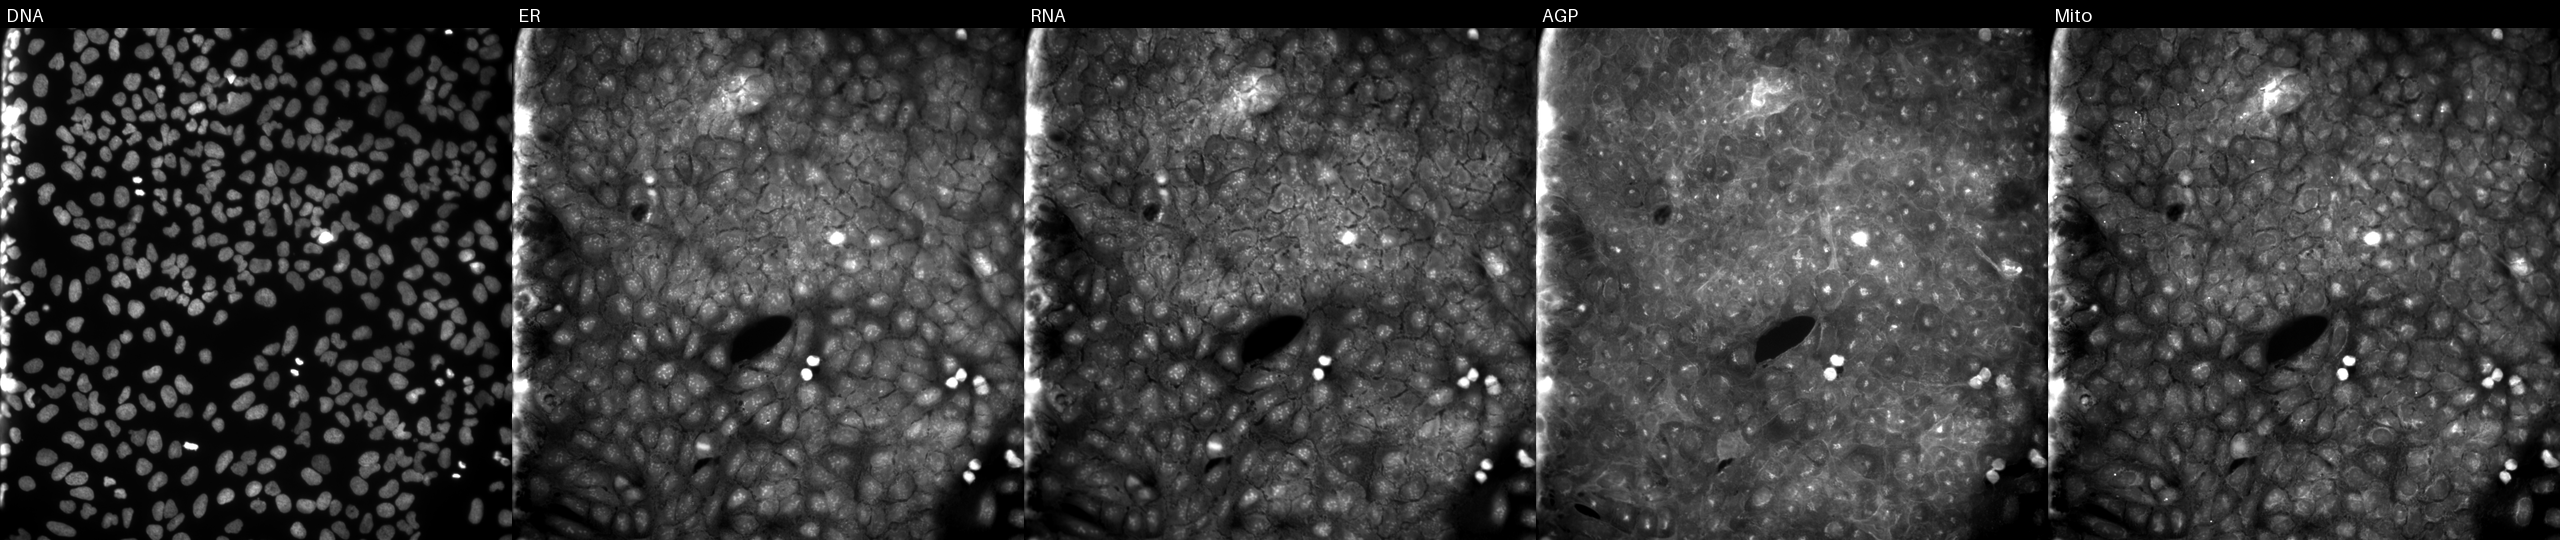
U2OS cells, Cell Painting assay, exposed to a small-molecule compound (InChIKey LFVYDUHHPGRLAT-UHFFFAOYSA-N) (JUMP id JCP2022_049157). The five panels, left to right, show DNA (nuclei); ER (endoplasmic reticulum); RNA (nucleoli and cytoplasmic RNA); AGP (actin cytoskeleton, Golgi, and plasma membrane); Mito (mitochondria). Each panel is percentile-stretched 16-bit fluorescence.